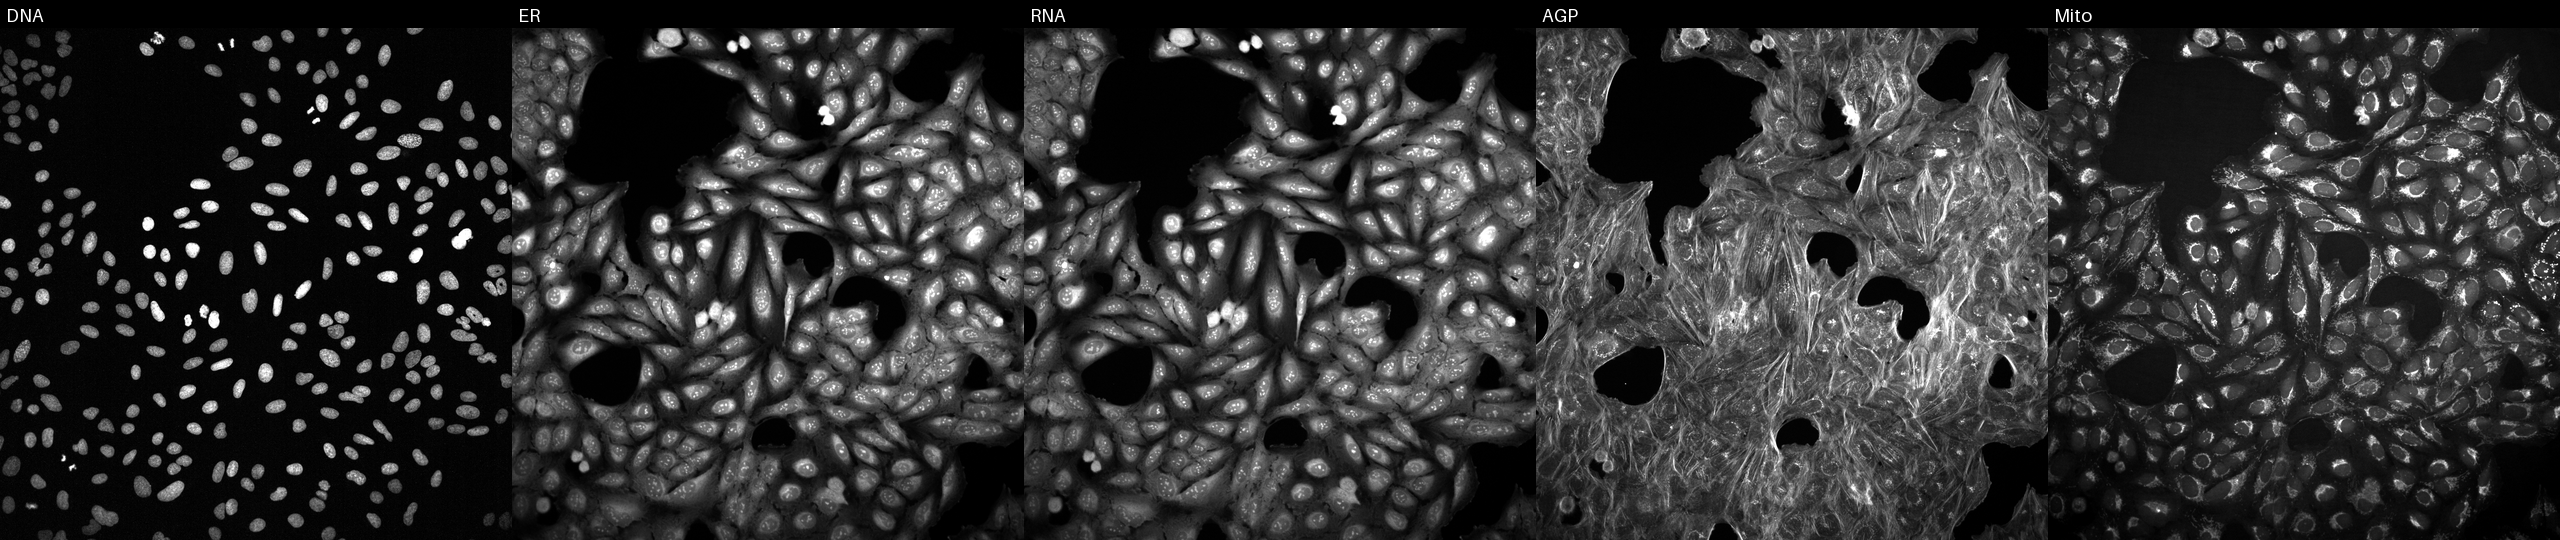
U2OS cells, Cell Painting assay, exposed to a small-molecule compound (JUMP id JCP2022_103826). The five panels, left to right, show DNA (nuclei); ER (endoplasmic reticulum); RNA (nucleoli and cytoplasmic RNA); AGP (actin cytoskeleton, Golgi, and plasma membrane); Mito (mitochondria). Each panel is percentile-stretched 16-bit fluorescence.